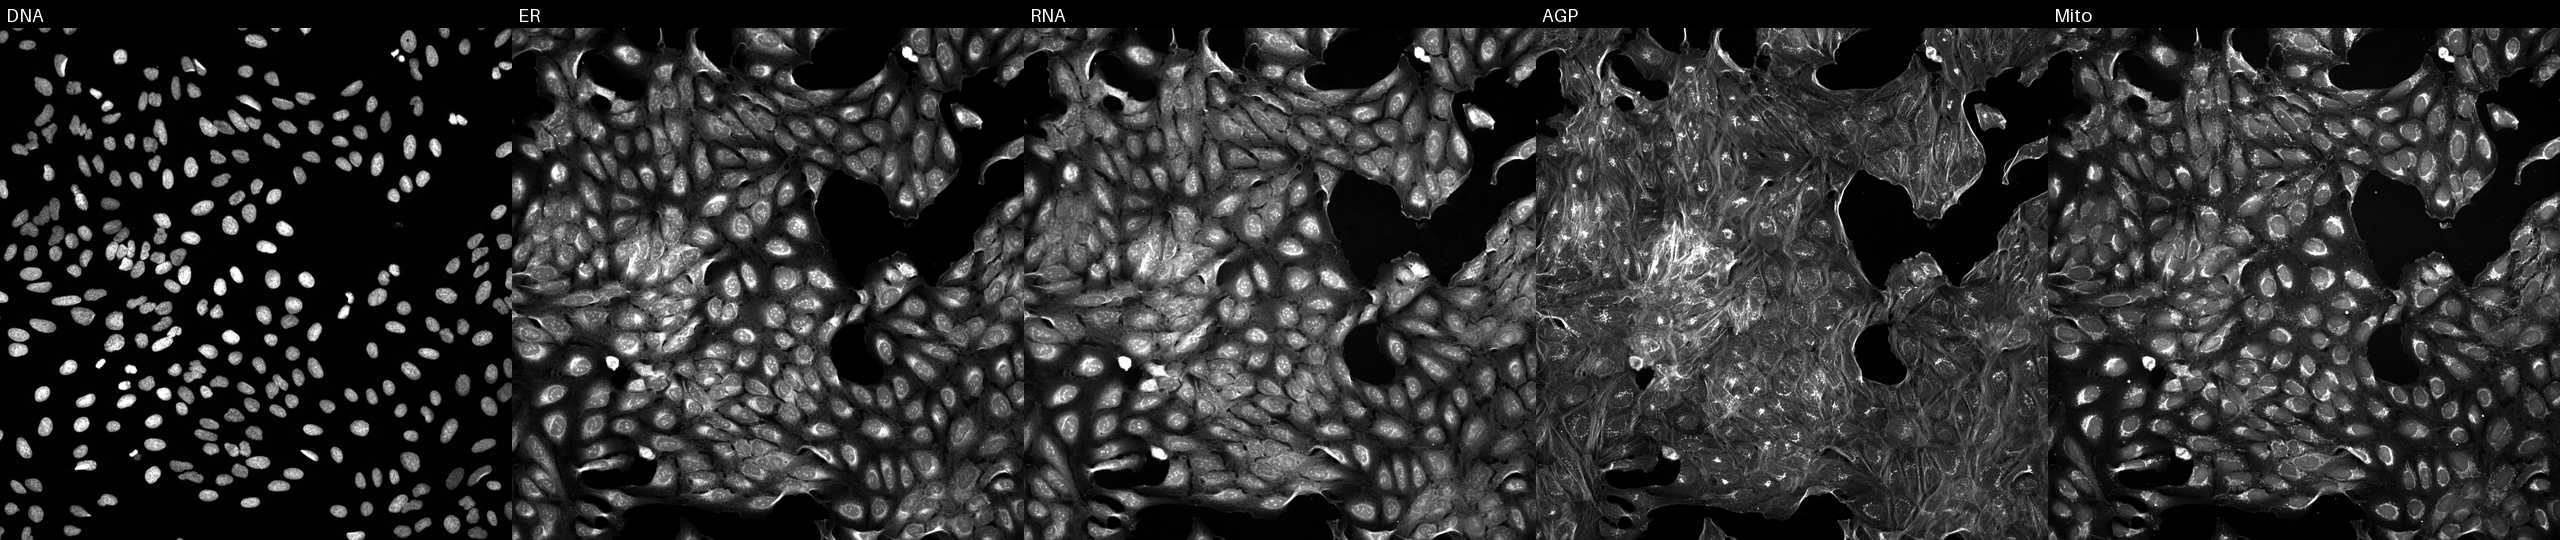
Five-channel Cell Painting image of U2OS cells exposed to DMSO alone as a negative control (JUMP id JCP2022_033924). Channels (left→right): DNA (nuclei); ER (endoplasmic reticulum); RNA (nucleoli and cytoplasmic RNA); AGP (actin cytoskeleton, Golgi, and plasma membrane); Mito (mitochondria).